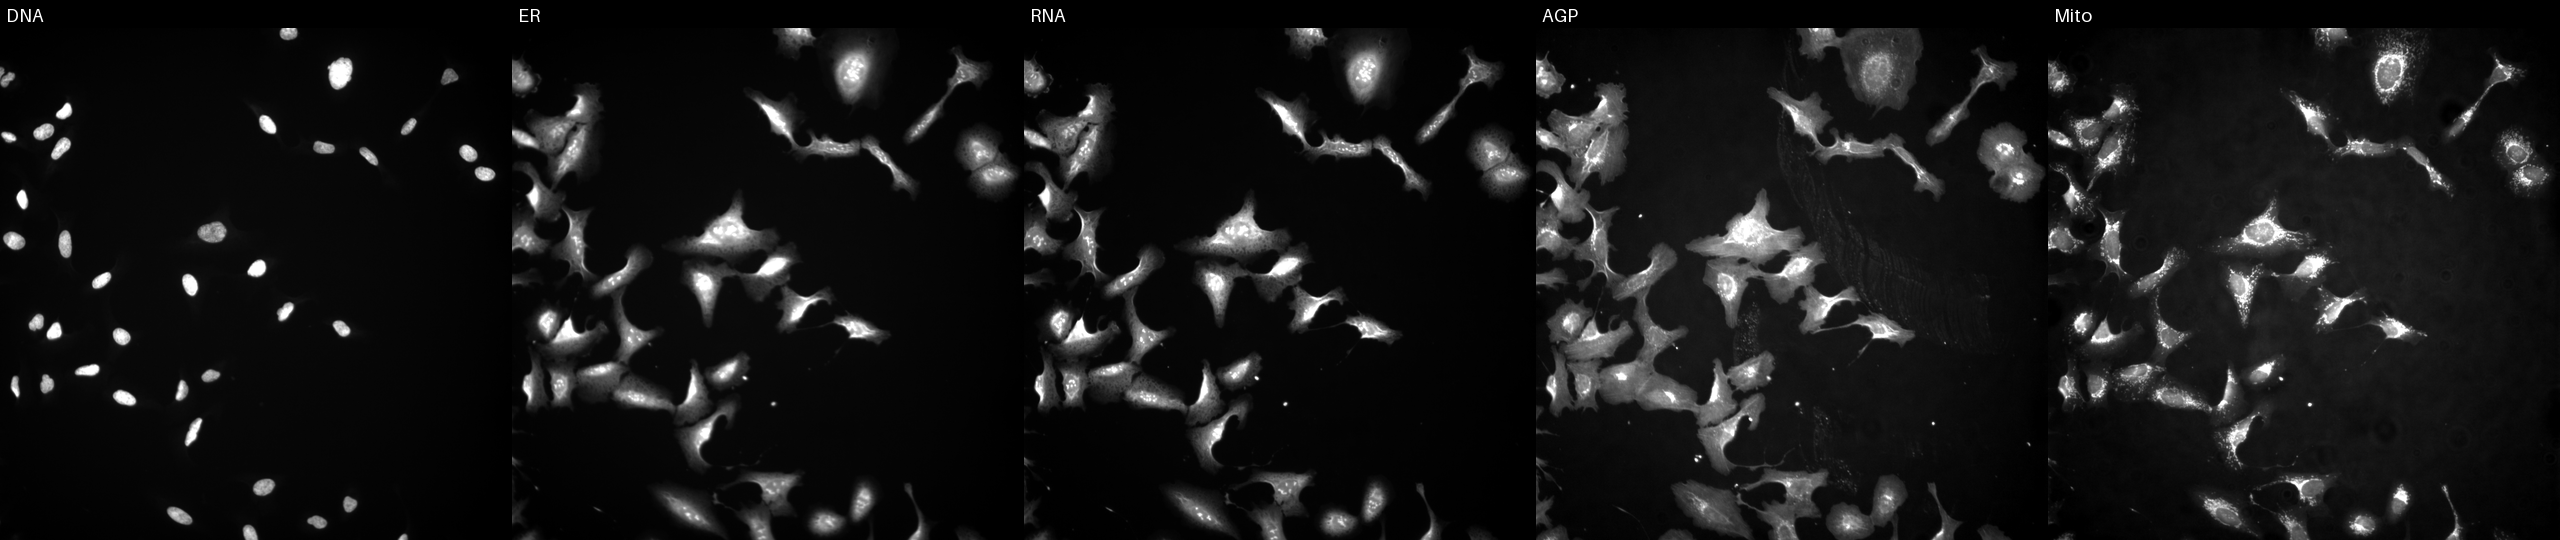
High-content fluorescence microscopy (Cell Painting). Cell line: U2OS. Perturbation: overexpressing CDK7 via ORF transduction. Panels show, left to right, DNA, ER, RNA, AGP, and Mito.